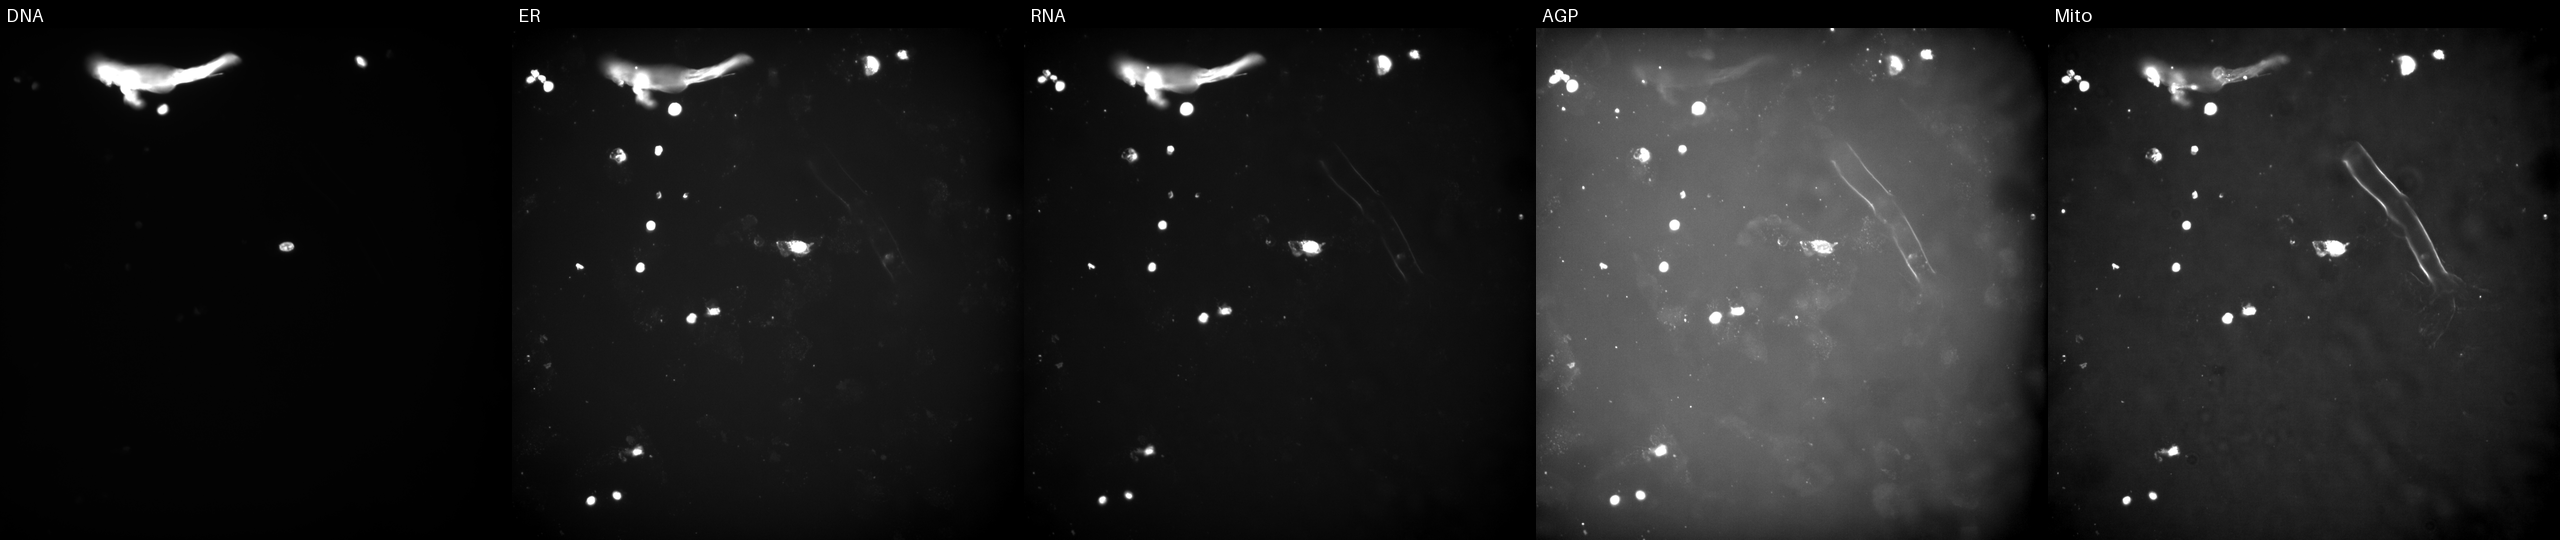
From left to right: Hoechst 33342, concanavalin A, SYTO 14, phalloidin and WGA, MitoTracker. U2OS osteosarcoma cells exposed to a small-molecule compound (InChIKey AOZYVPVAAIZOAG-UHFFFAOYSA-N). Cell Painting assay, JUMP-CP dataset.